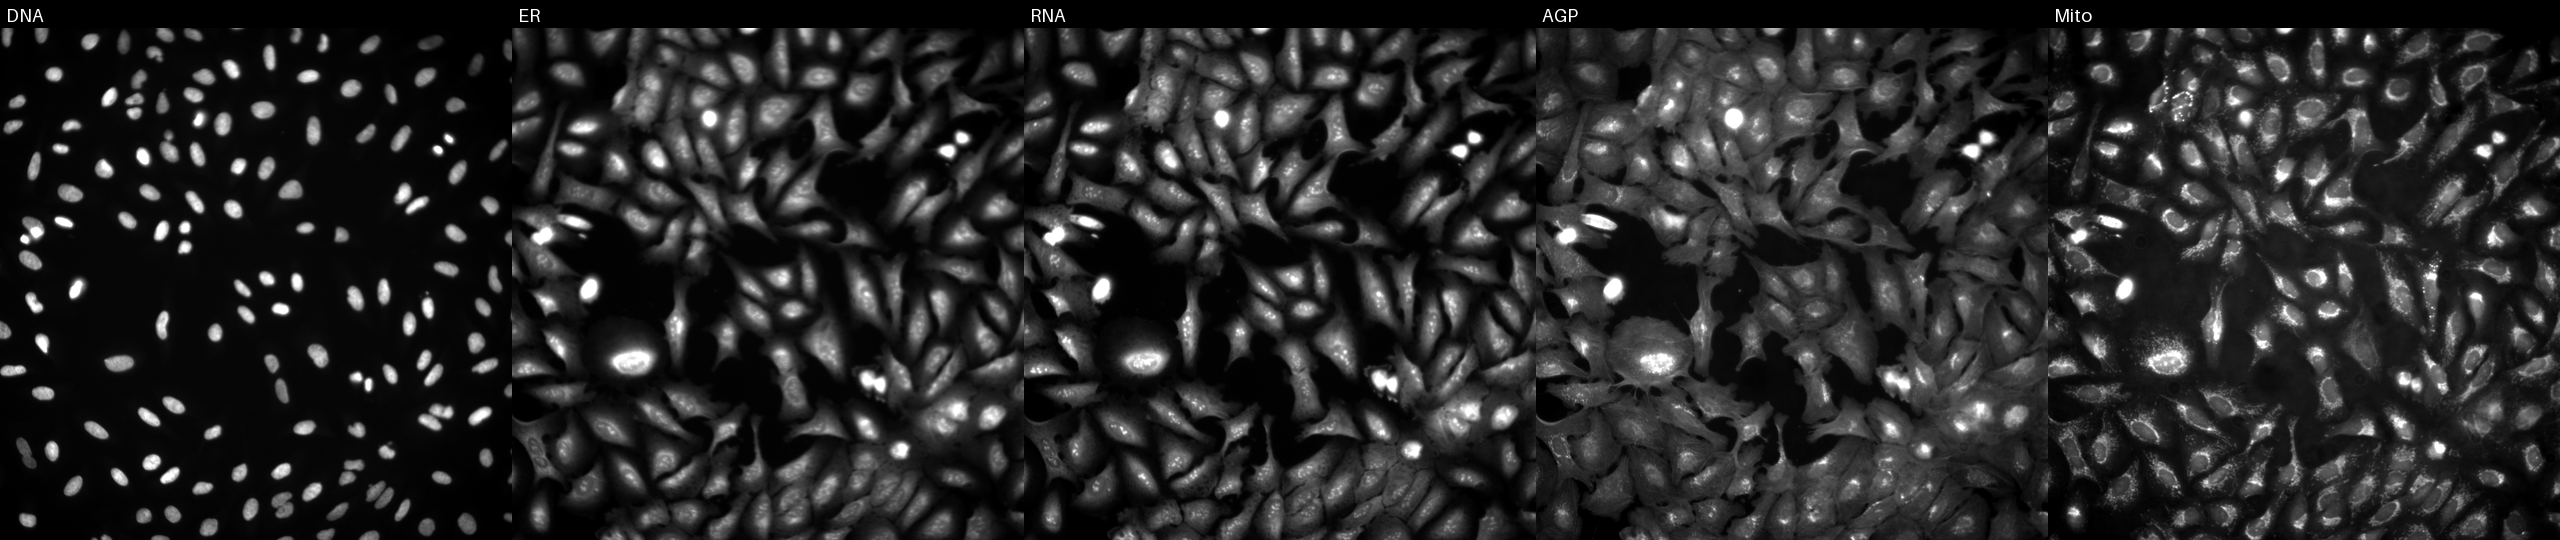
U2OS cells, Cell Painting assay, overexpressing MCUB via ORF transduction. Channels (left→right): DNA, ER, RNA, AGP, and Mito. Each panel is percentile-stretched 16-bit fluorescence. Source 4, plate BR00124787, well B12.